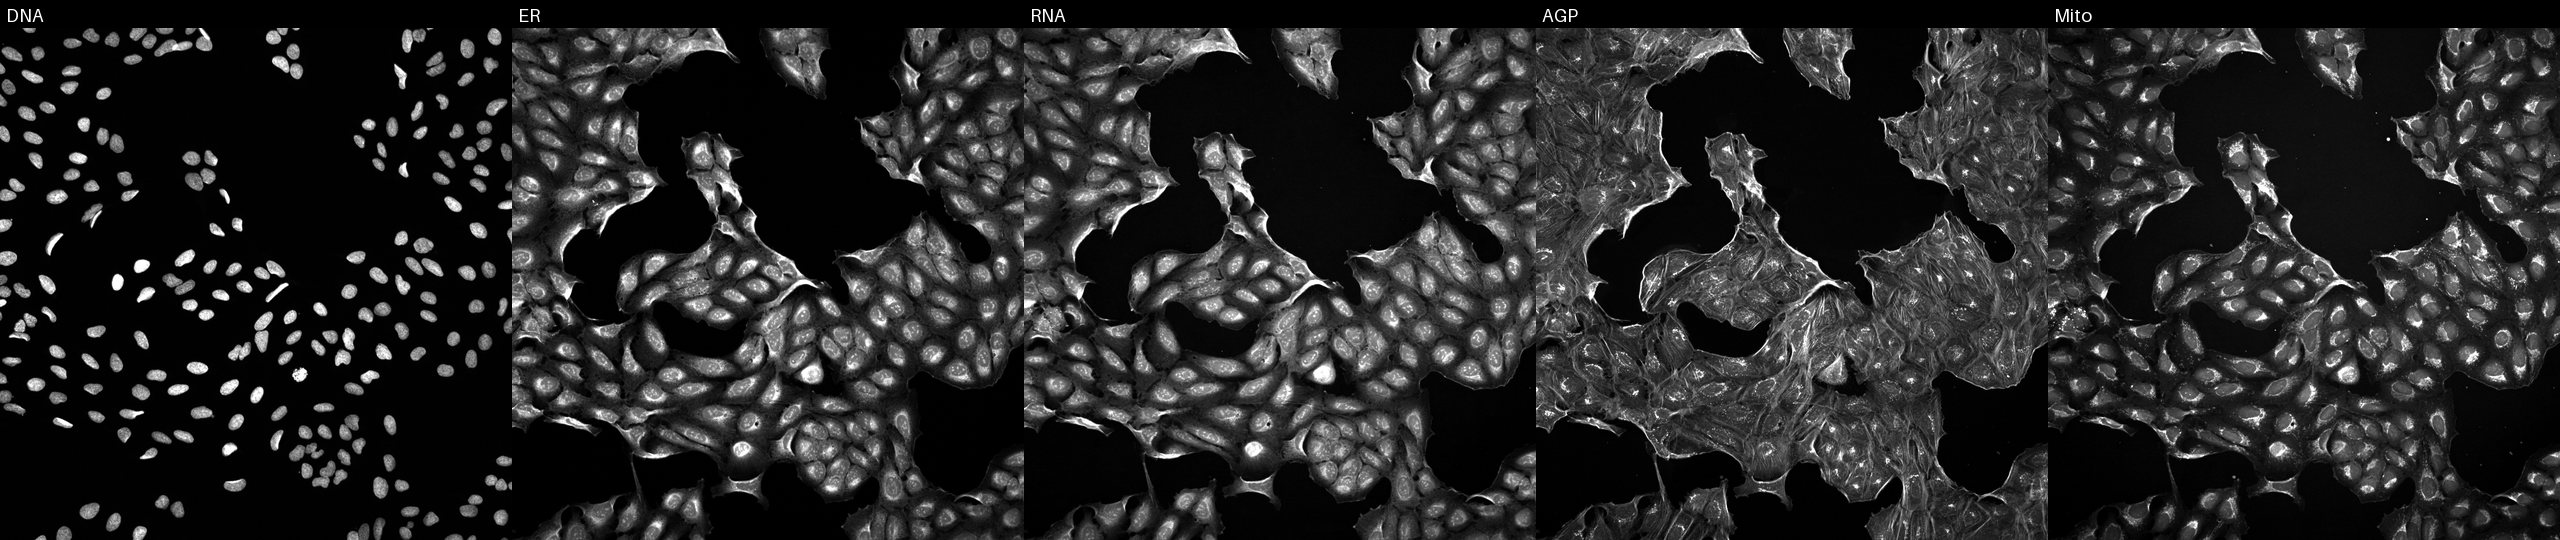
Five-channel Cell Painting image of U2OS cells exposed to a small-molecule compound. The five panels, left to right, show Hoechst 33342, concanavalin A, SYTO 14, phalloidin and WGA, MitoTracker.